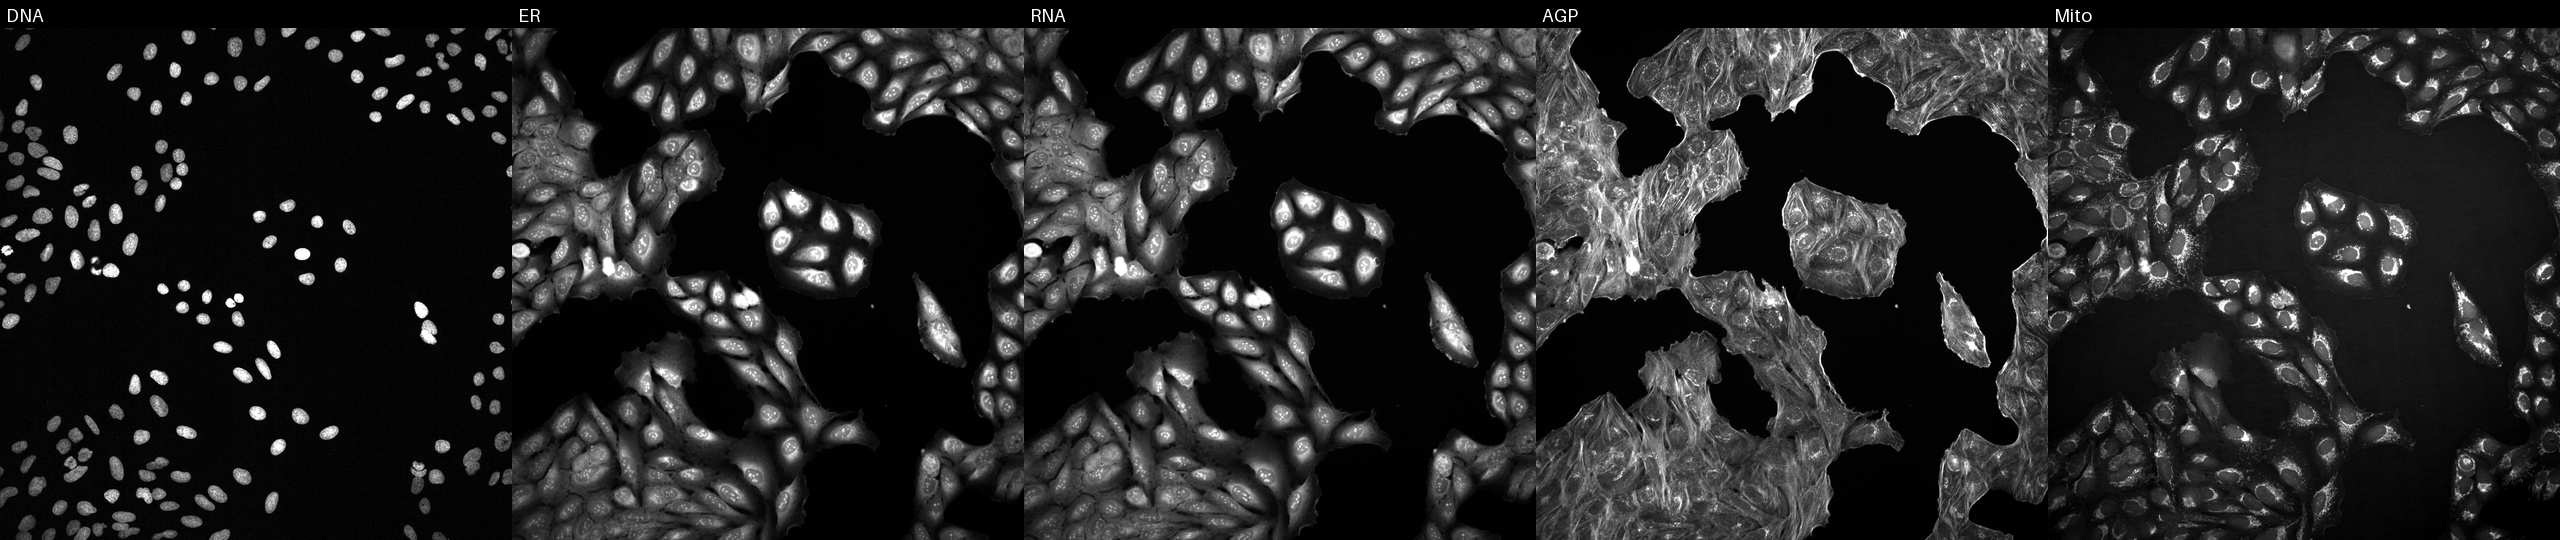
This image strip shows the five Cell Painting channels for a single field of U2OS cells treated with a small-molecule compound. Channels (left→right): DNA (nuclei); ER (endoplasmic reticulum); RNA (nucleoli and cytoplasmic RNA); AGP (actin cytoskeleton, Golgi, and plasma membrane); Mito (mitochondria). Source 2, plate 1053601763, well C14.